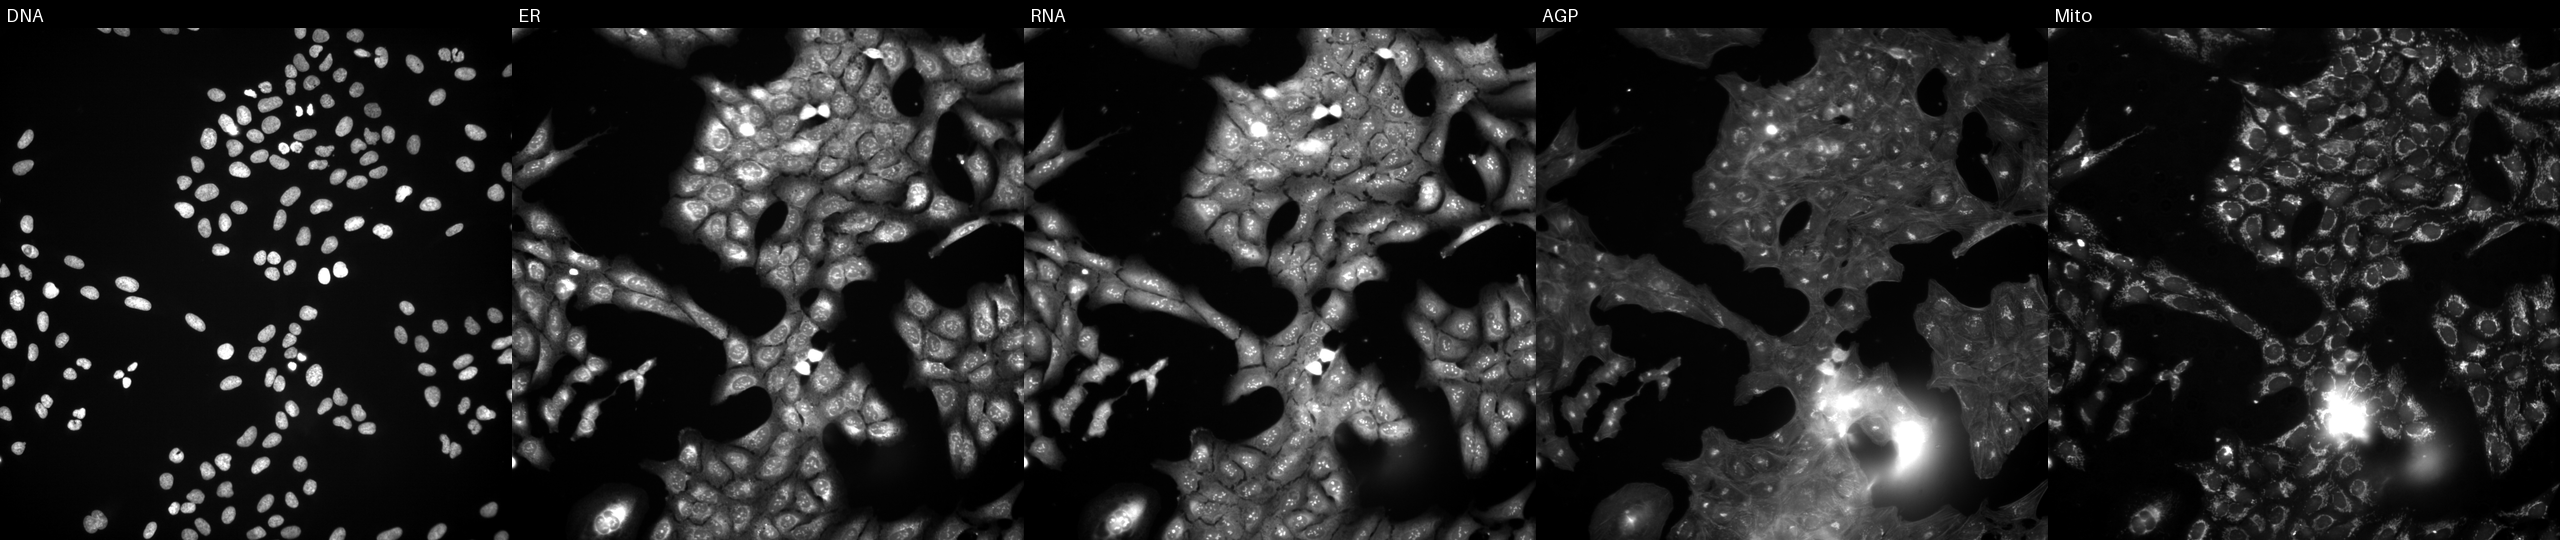
U2OS cells, Cell Painting assay, perturbed with a small-molecule compound (InChIKey HDABMTJKOXWQBW-UHFFFAOYSA-N). Panels show, left to right, DNA, ER, RNA, AGP, and Mito. Each panel is percentile-stretched 16-bit fluorescence. Source 3, plate BR5867a3, well N05.